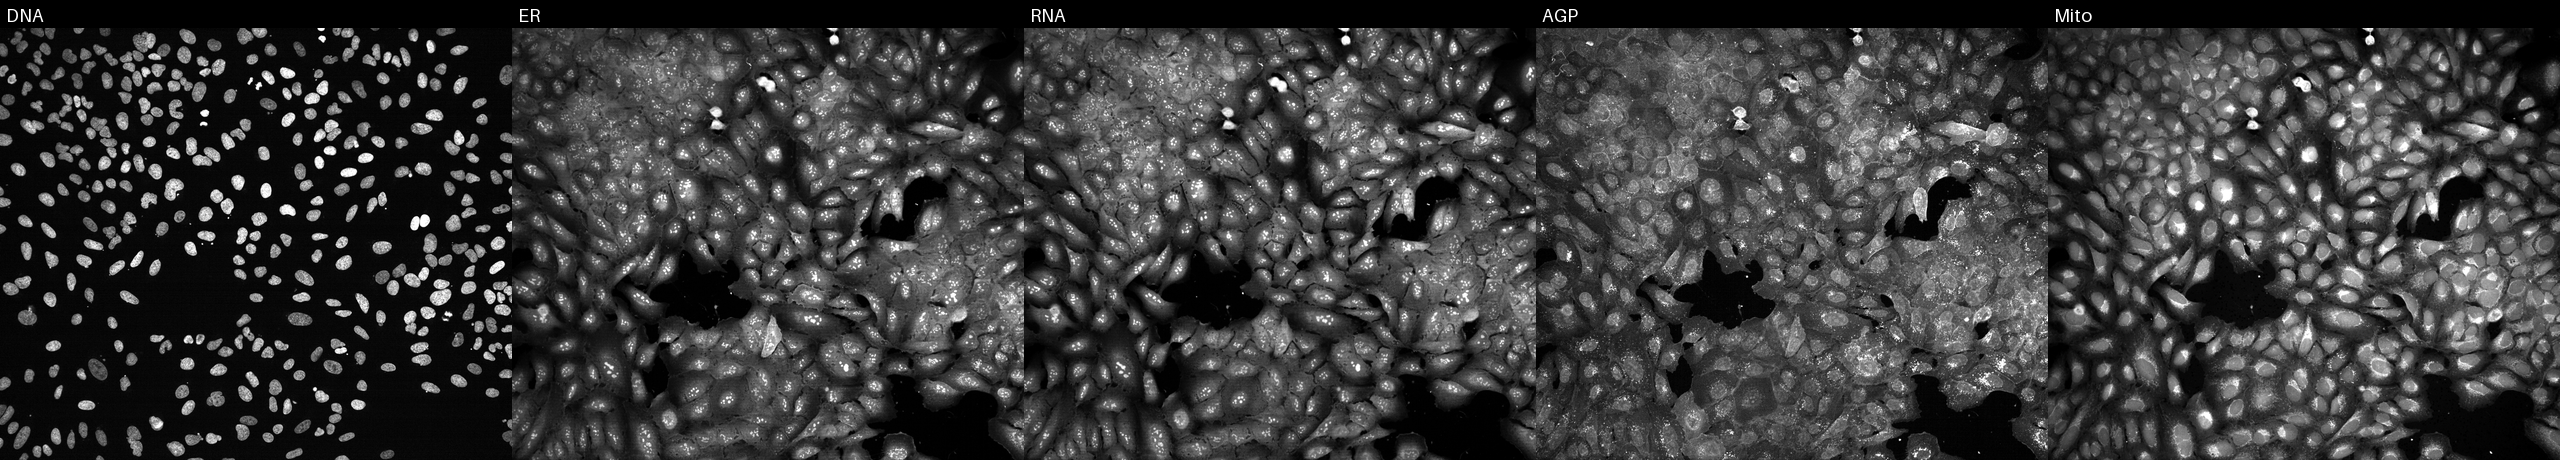
High-content fluorescence microscopy (Cell Painting). Cell line: U2OS. Perturbation: with SCD5 knocked out by CRISPR. From left to right: Hoechst 33342, concanavalin A, SYTO 14, phalloidin and WGA, MitoTracker. Source 13, plate CP-CC9-R1-02, well K05.